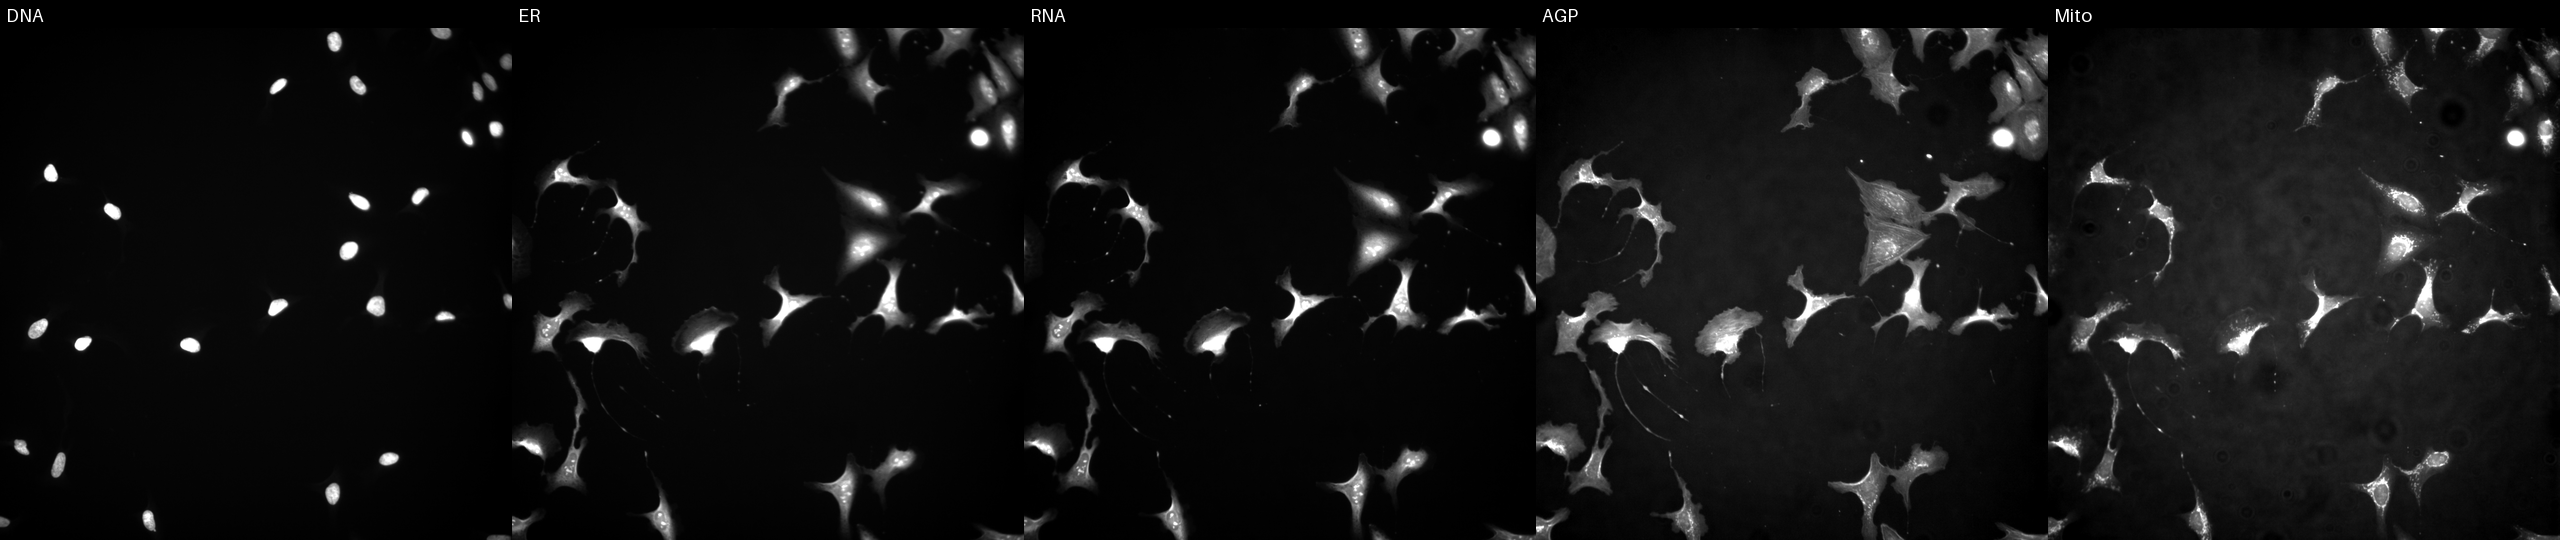
U2OS cells, Cell Painting assay, overexpressing SUB1 via ORF transduction (JUMP id JCP2022_914714). From left to right: DNA (nuclei); ER (endoplasmic reticulum); RNA (nucleoli and cytoplasmic RNA); AGP (actin cytoskeleton, Golgi, and plasma membrane); Mito (mitochondria). Each panel is percentile-stretched 16-bit fluorescence. Source 4, plate BR00117035, well K21.